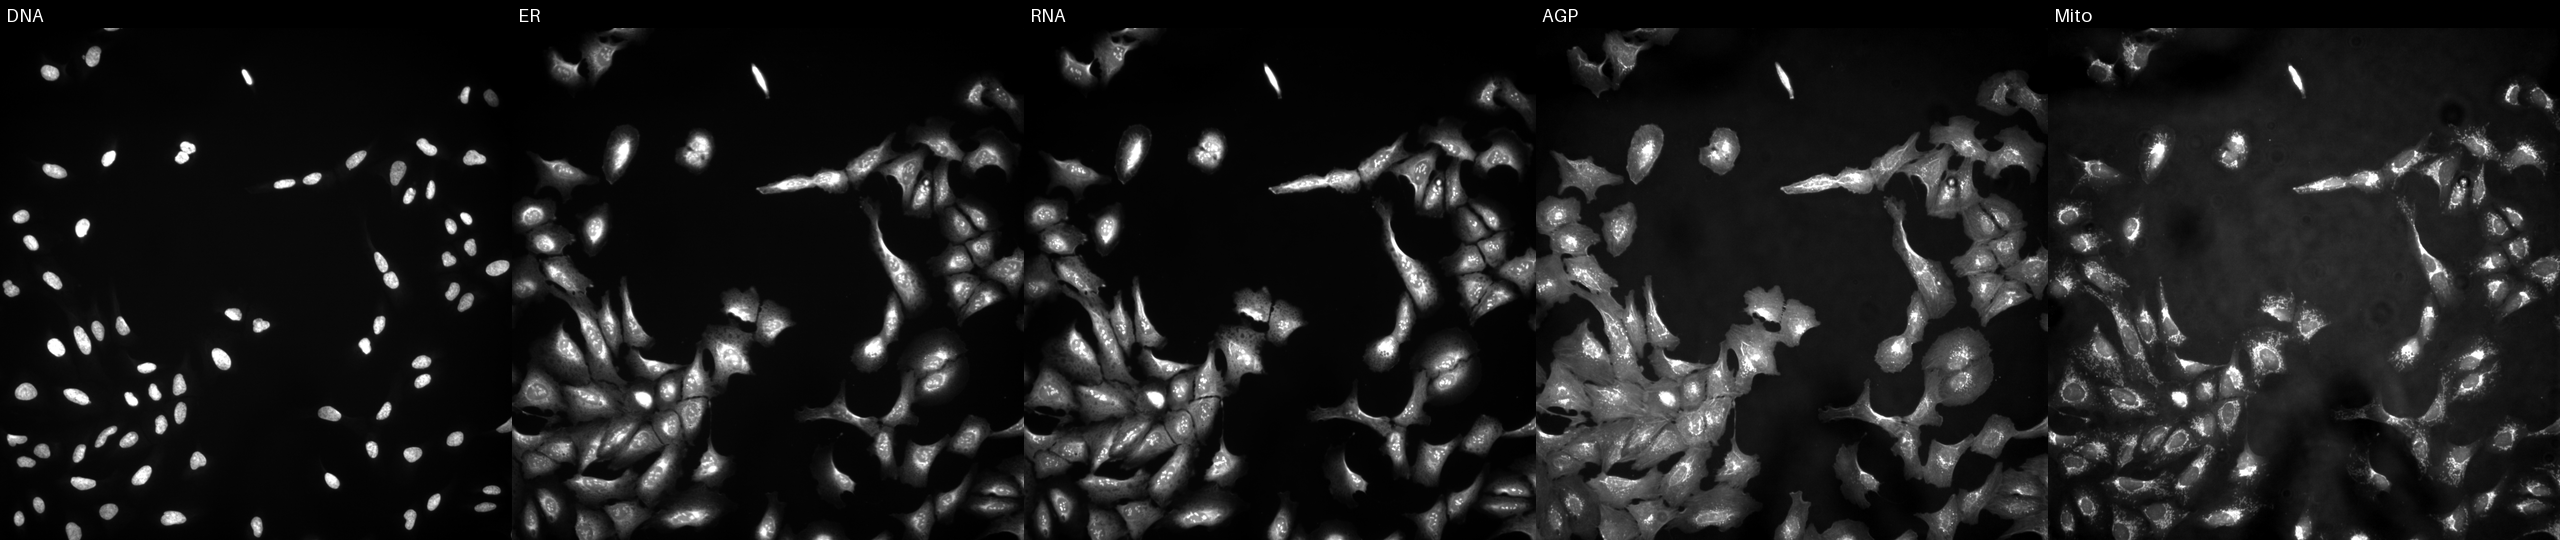
U2OS cells, Cell Painting assay, transduced with an ORF construct for RNGTT. From left to right: Hoechst 33342, concanavalin A, SYTO 14, phalloidin and WGA, MitoTracker. Each panel is percentile-stretched 16-bit fluorescence. Source 4, plate BR00121543, well K08.